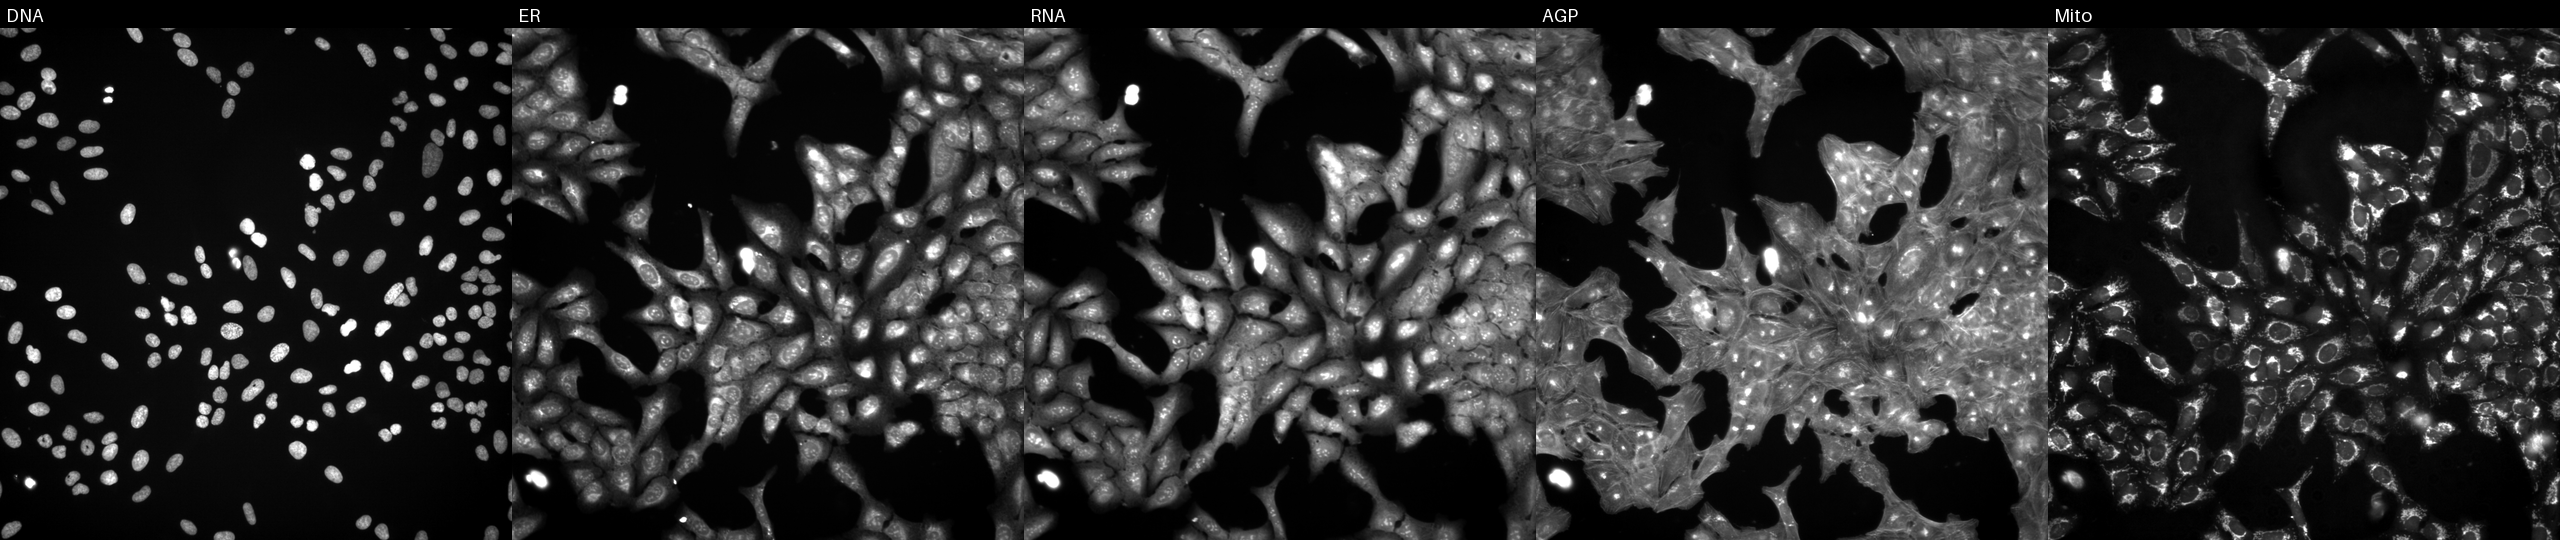
The five panels, left to right, show DNA (nuclei); ER (endoplasmic reticulum); RNA (nucleoli and cytoplasmic RNA); AGP (actin cytoskeleton, Golgi, and plasma membrane); Mito (mitochondria). U2OS osteosarcoma cells exposed to a small-molecule compound (InChIKey JVGBTTIJPBFLTE-UHFFFAOYSA-N). Cell Painting assay, JUMP-CP dataset.